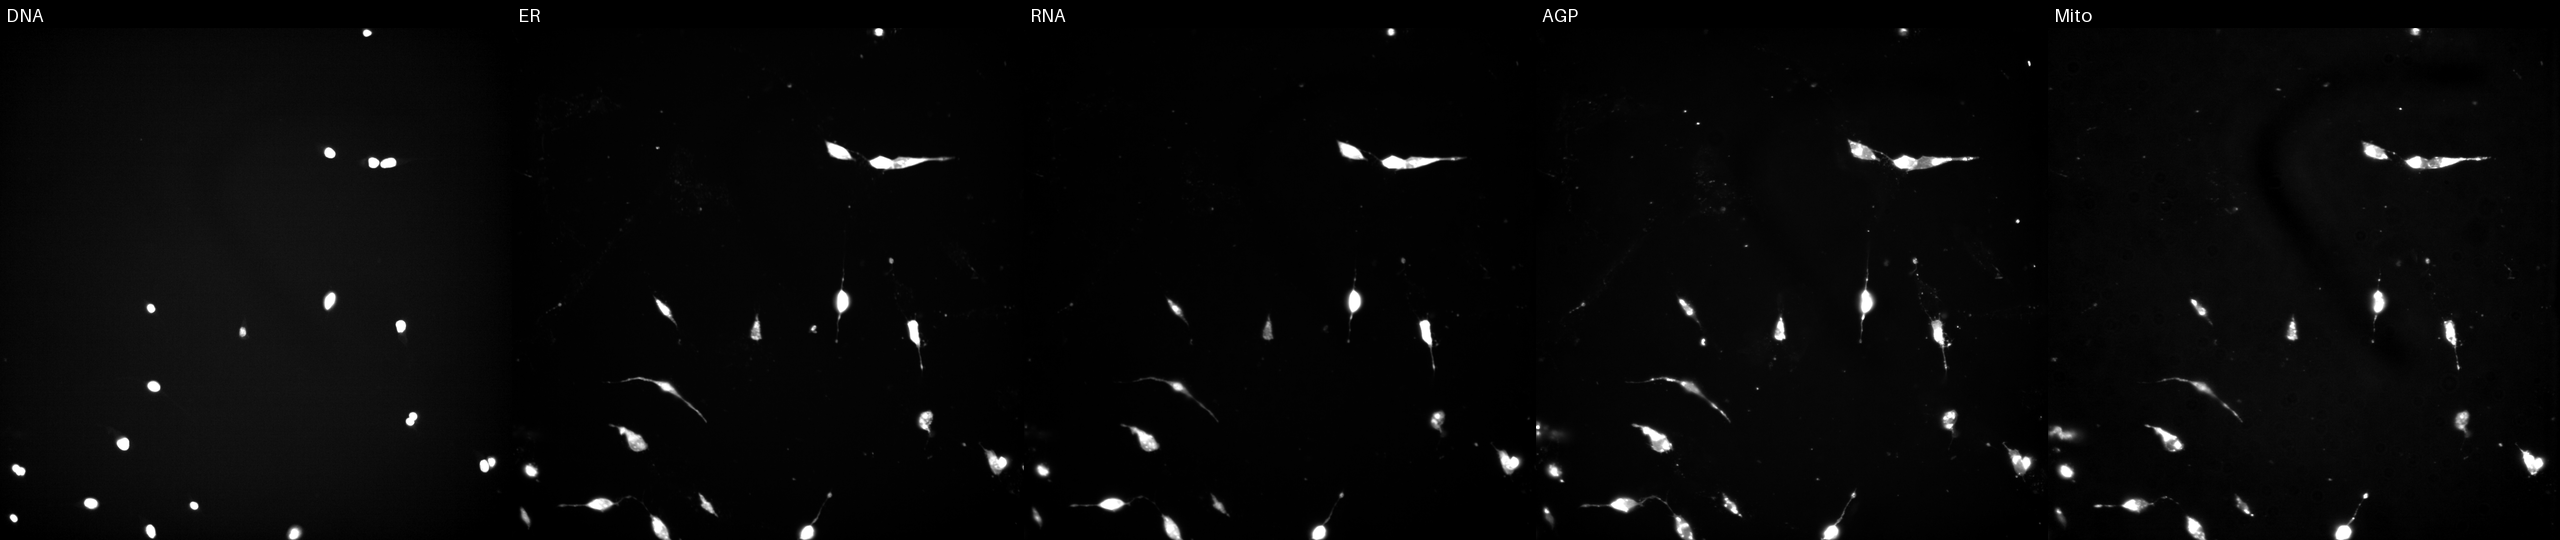
This image strip shows the five Cell Painting channels for a single field of U2OS cells perturbed with a small-molecule compound [SMILES: CCCc1cc(C)[nH]c(=O)c1CNC(=O)c1cc(-c2ccc(N3CCN(C(C)C)CC3)nc2)cc2c1cnn2C(C)C]. Panels show, left to right, Hoechst 33342, concanavalin A, SYTO 14, phalloidin and WGA, MitoTracker.